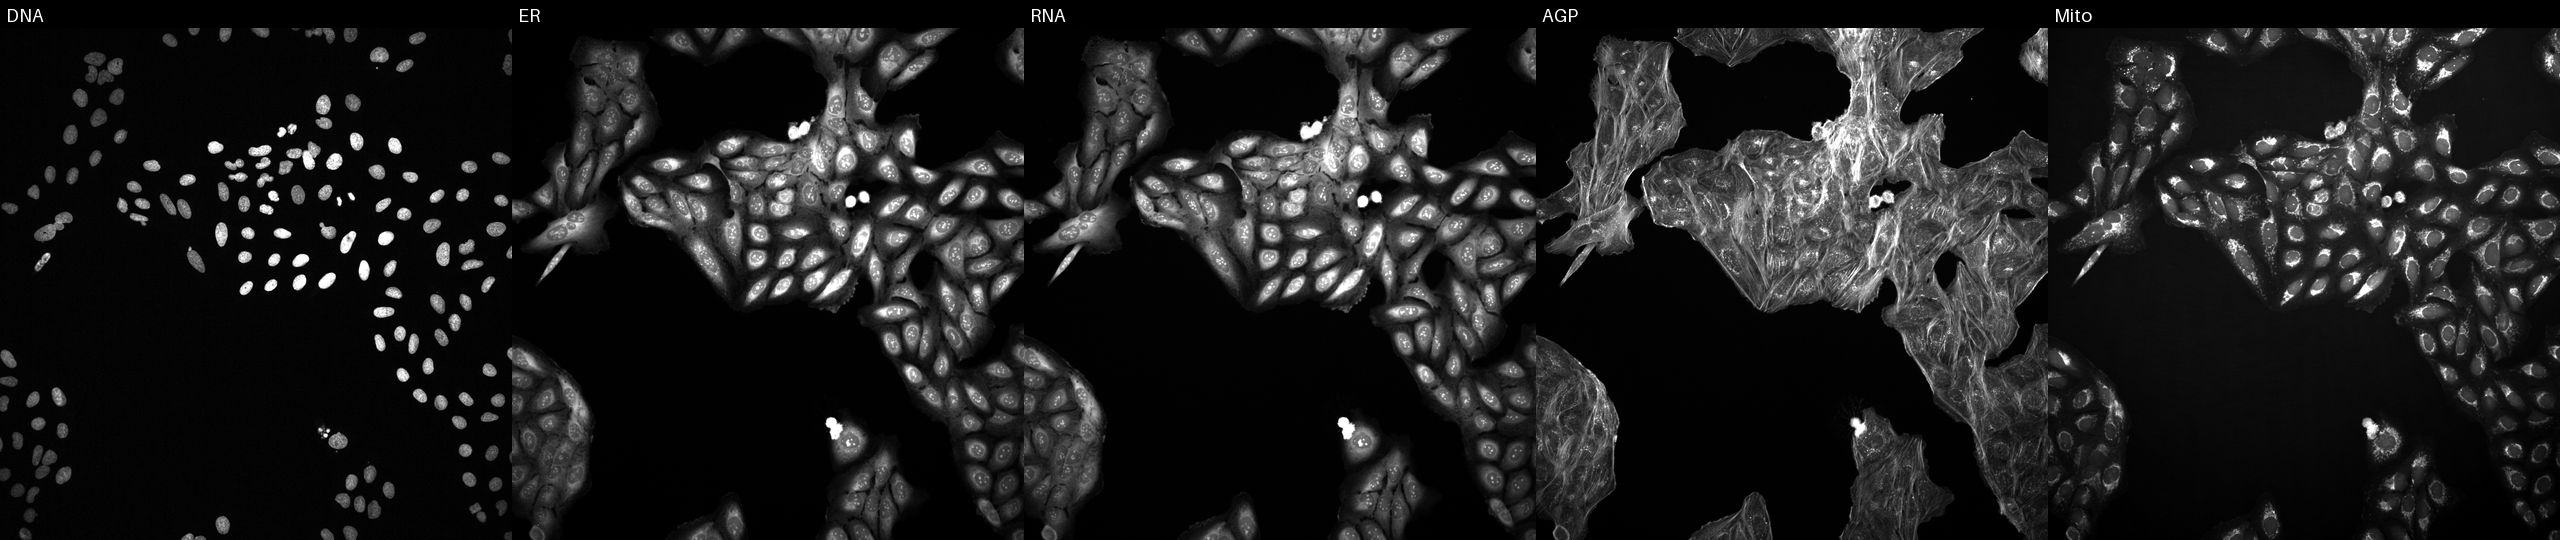
High-content fluorescence microscopy (Cell Painting). Cell line: U2OS. Perturbation: treated with DMSO vehicle only (negative control) (JUMP id JCP2022_033924). Panels show, left to right, DNA, ER, RNA, AGP, and Mito.